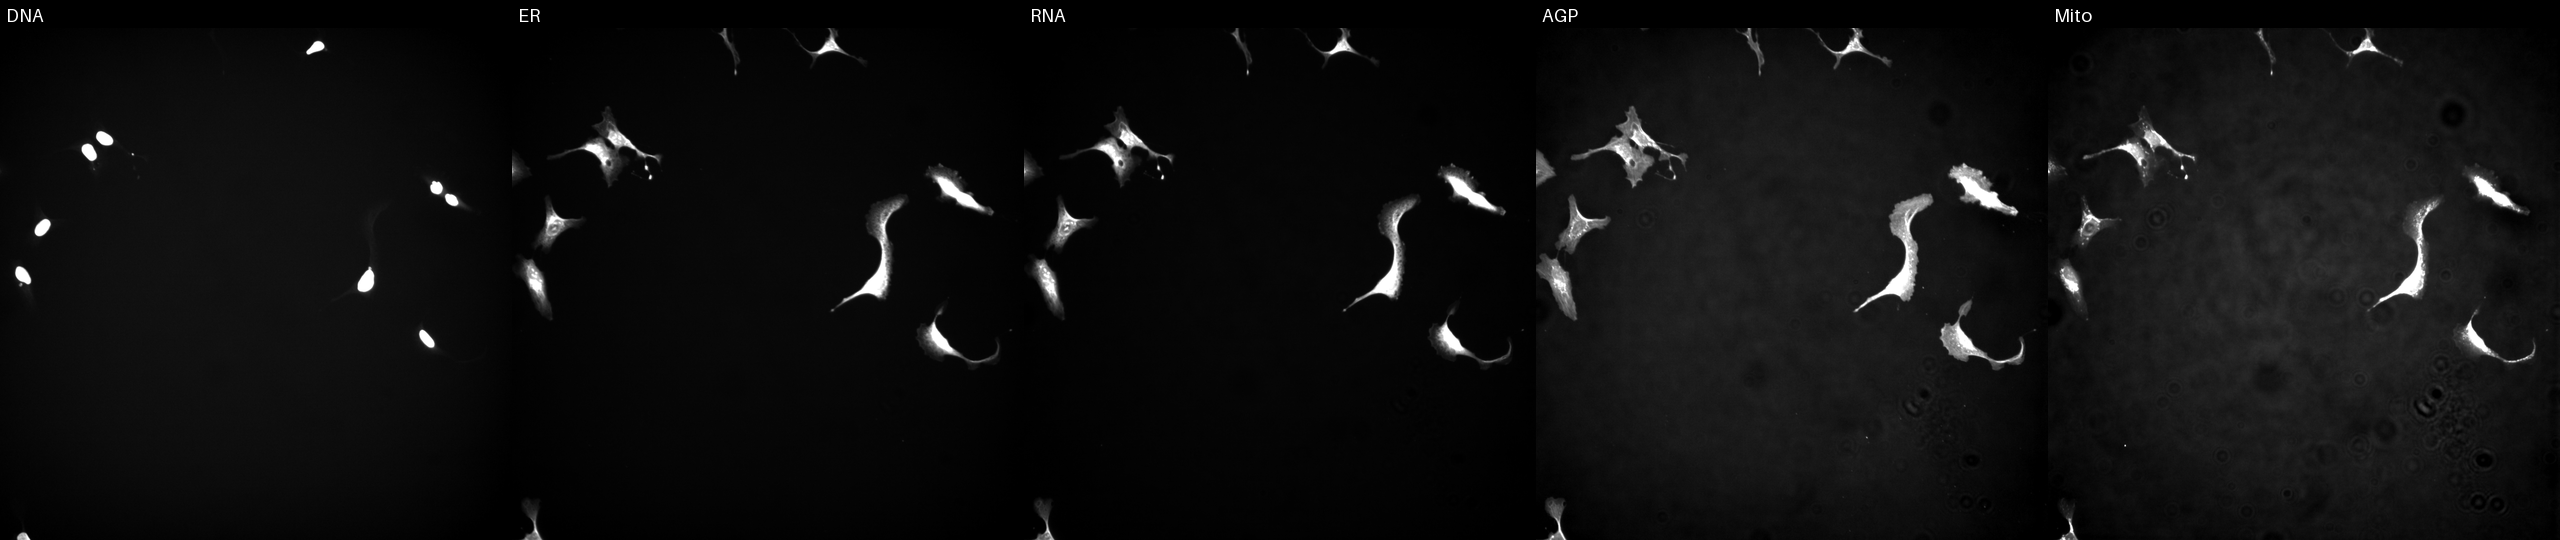
This image strip shows the five Cell Painting channels for a single field of U2OS cells with MARK2 overexpressed (ORF) (JUMP id JCP2022_913654). The five panels, left to right, show Hoechst 33342, concanavalin A, SYTO 14, phalloidin and WGA, MitoTracker.